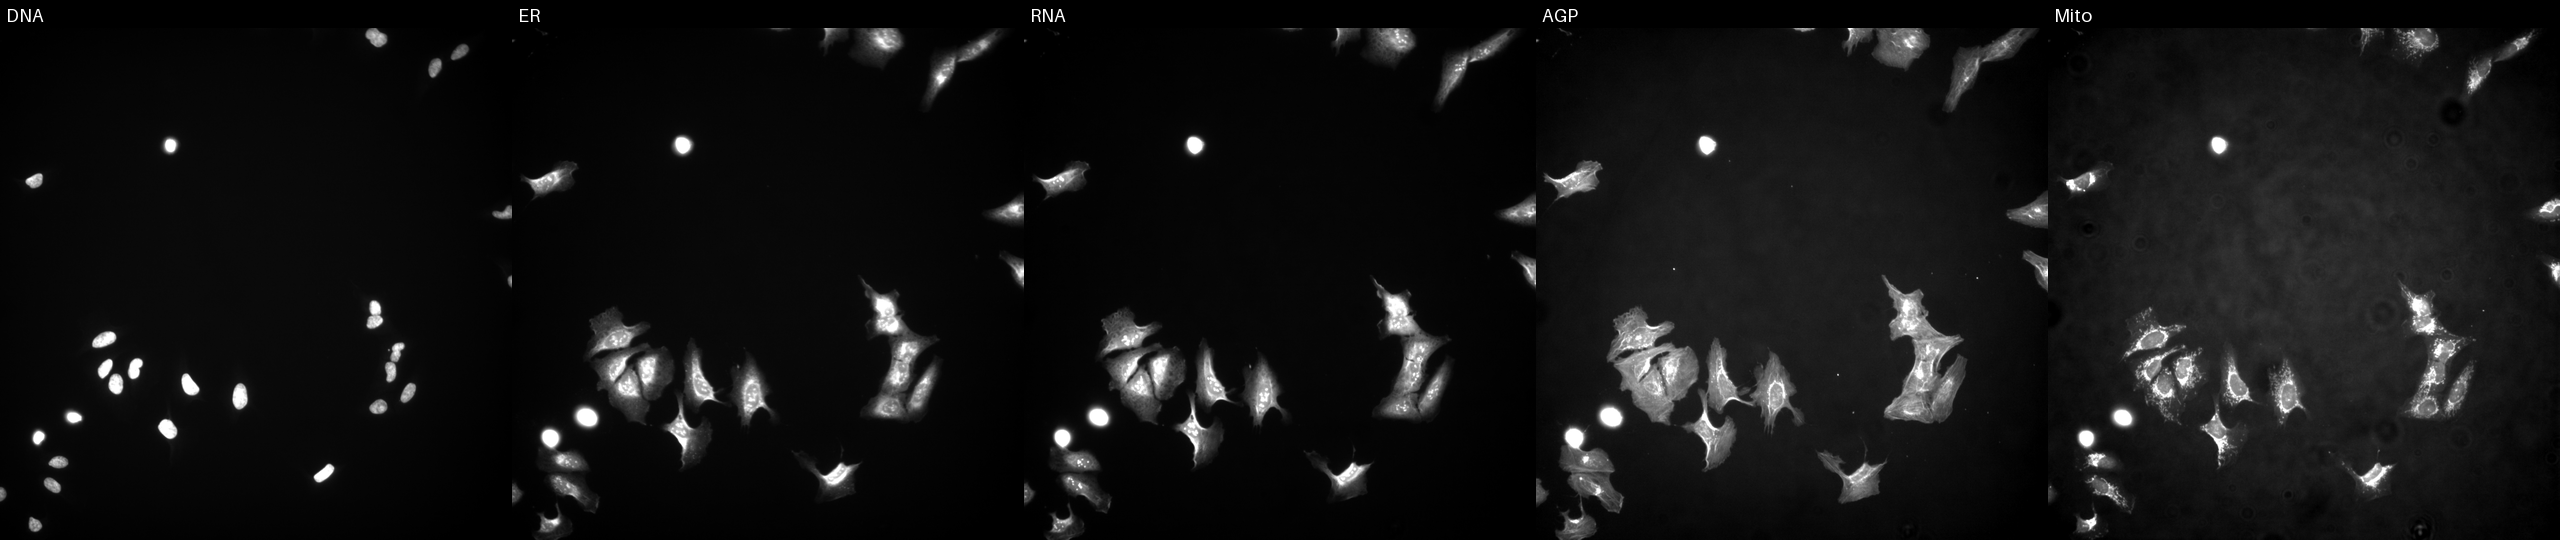
Panels show, left to right, DNA, ER, RNA, AGP, and Mito. U2OS osteosarcoma cells transduced with an ORF construct for CLEC7A. Cell Painting assay, JUMP-CP dataset. Source 4, plate BR00123509, well K12.